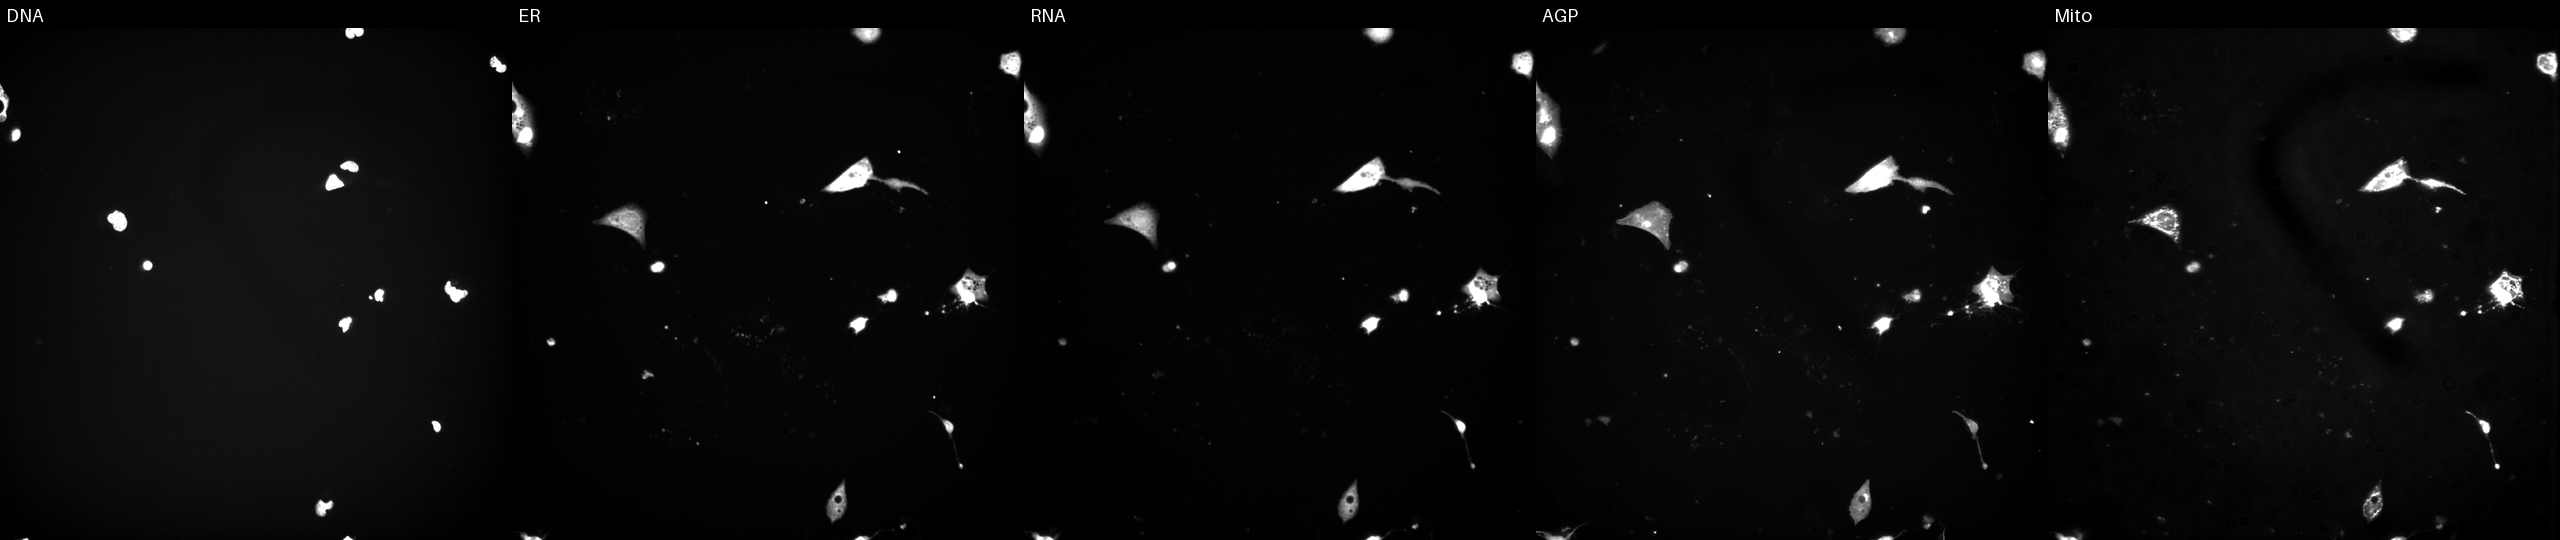
U2OS cells, Cell Painting assay, treated with a small-molecule compound (InChIKey VXBAJLGYBMTJCY-UHFFFAOYSA-N) [SMILES: CN1CC=CCCOc2cccc(c2)-c2ccnc(n2)Nc2cccc(c2)C1]. The five panels, left to right, show DNA, ER, RNA, AGP, and Mito. Each panel is percentile-stretched 16-bit fluorescence. Source 3, plate JCPQC053, well C08.